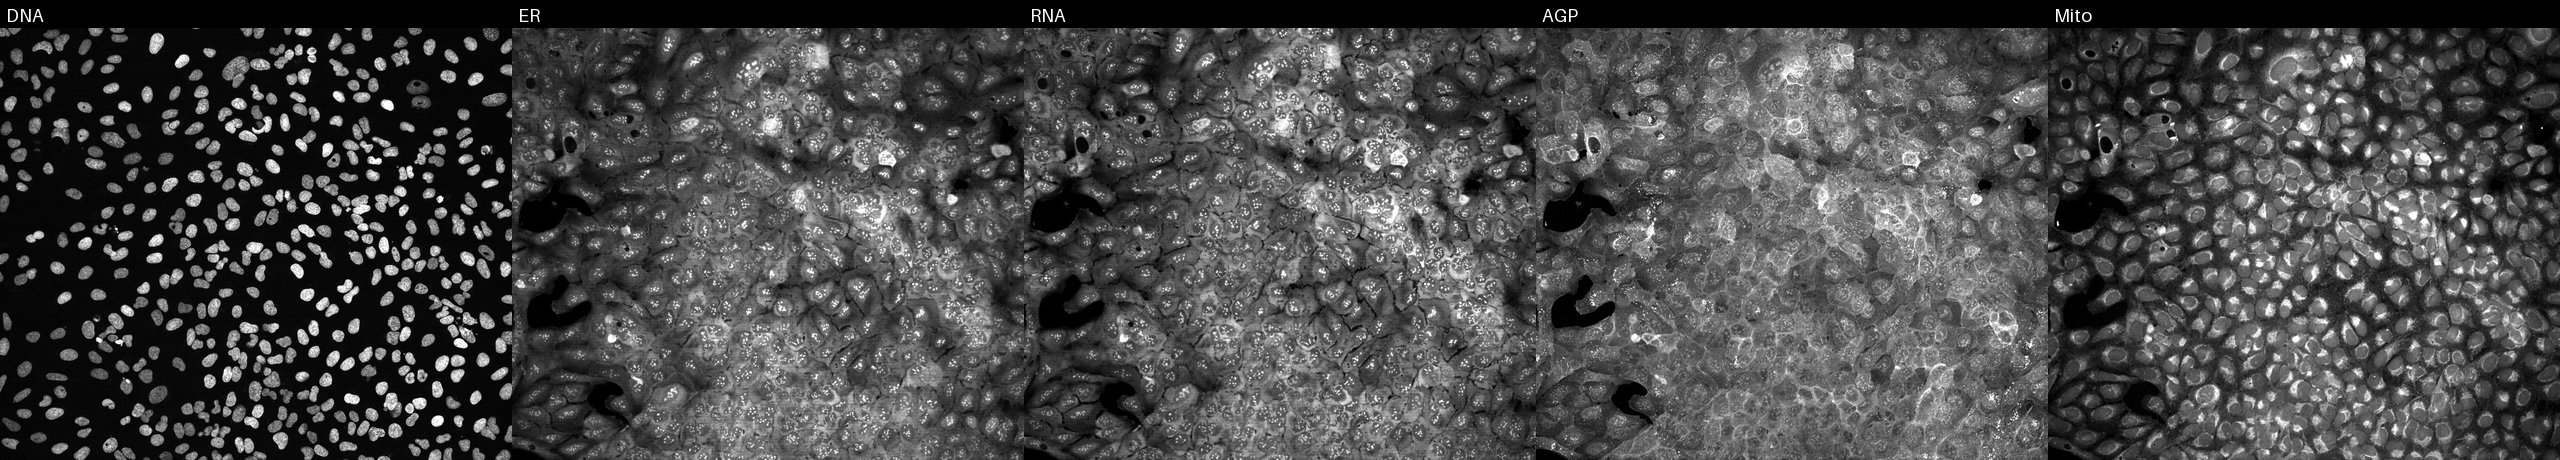
U2OS cells, Cell Painting assay, with IL27RA knocked out by CRISPR. Panels show, left to right, DNA (nuclei); ER (endoplasmic reticulum); RNA (nucleoli and cytoplasmic RNA); AGP (actin cytoskeleton, Golgi, and plasma membrane); Mito (mitochondria). Each panel is percentile-stretched 16-bit fluorescence. Source 13, plate CP-CC9-R5-01, well N12.